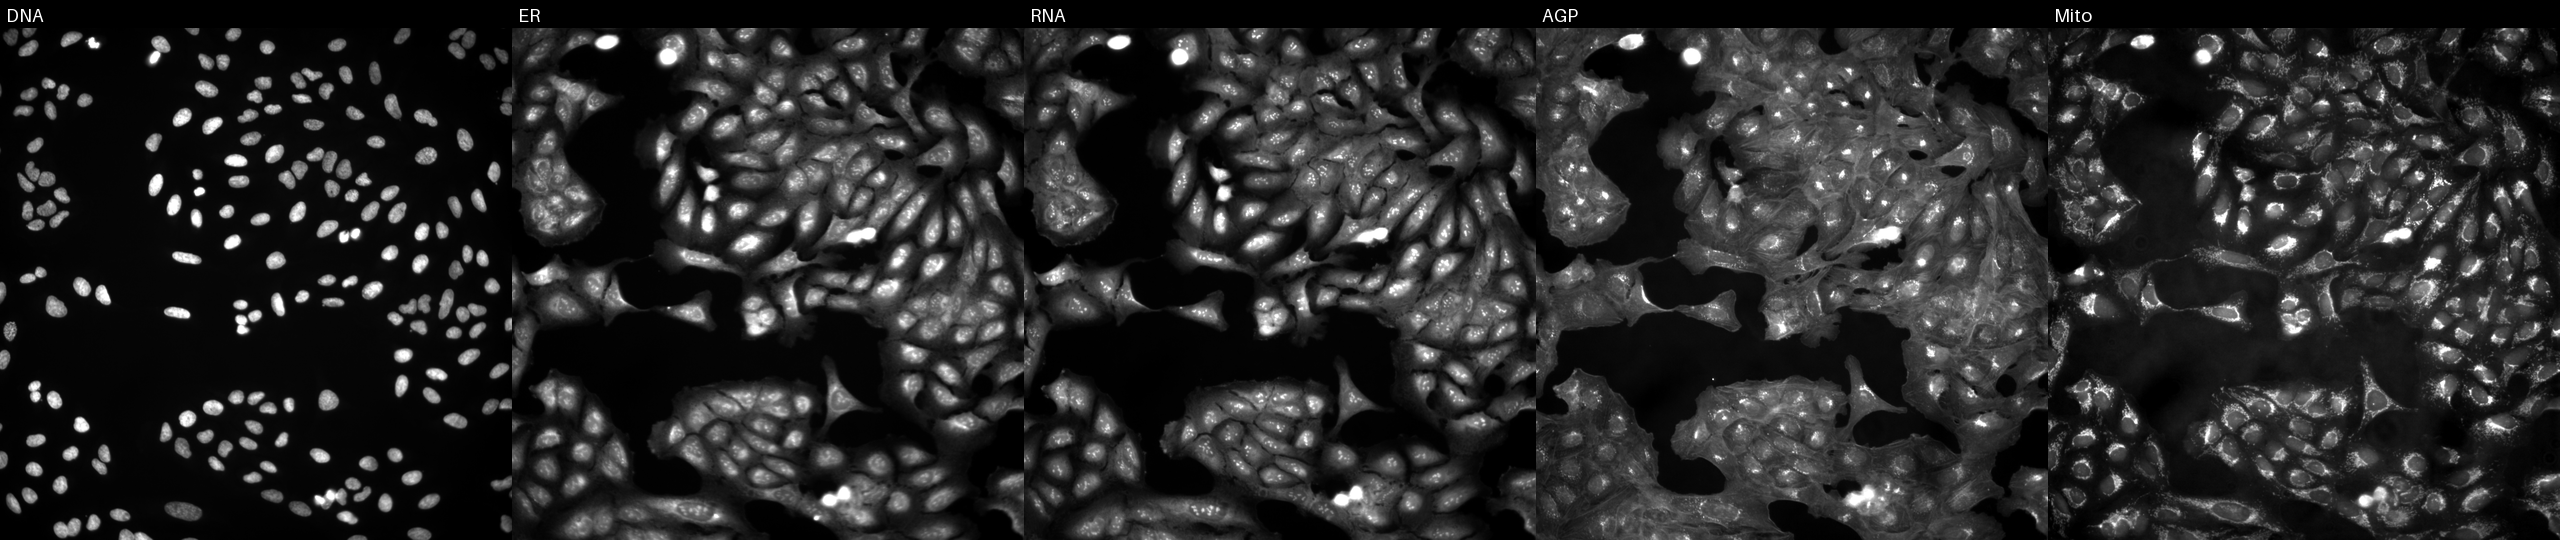
The five panels, left to right, show Hoechst 33342, concanavalin A, SYTO 14, phalloidin and WGA, MitoTracker. U2OS osteosarcoma cells in an empty control well (no perturbation). Cell Painting assay, JUMP-CP dataset. Source 4, plate BR00123946, well O13.